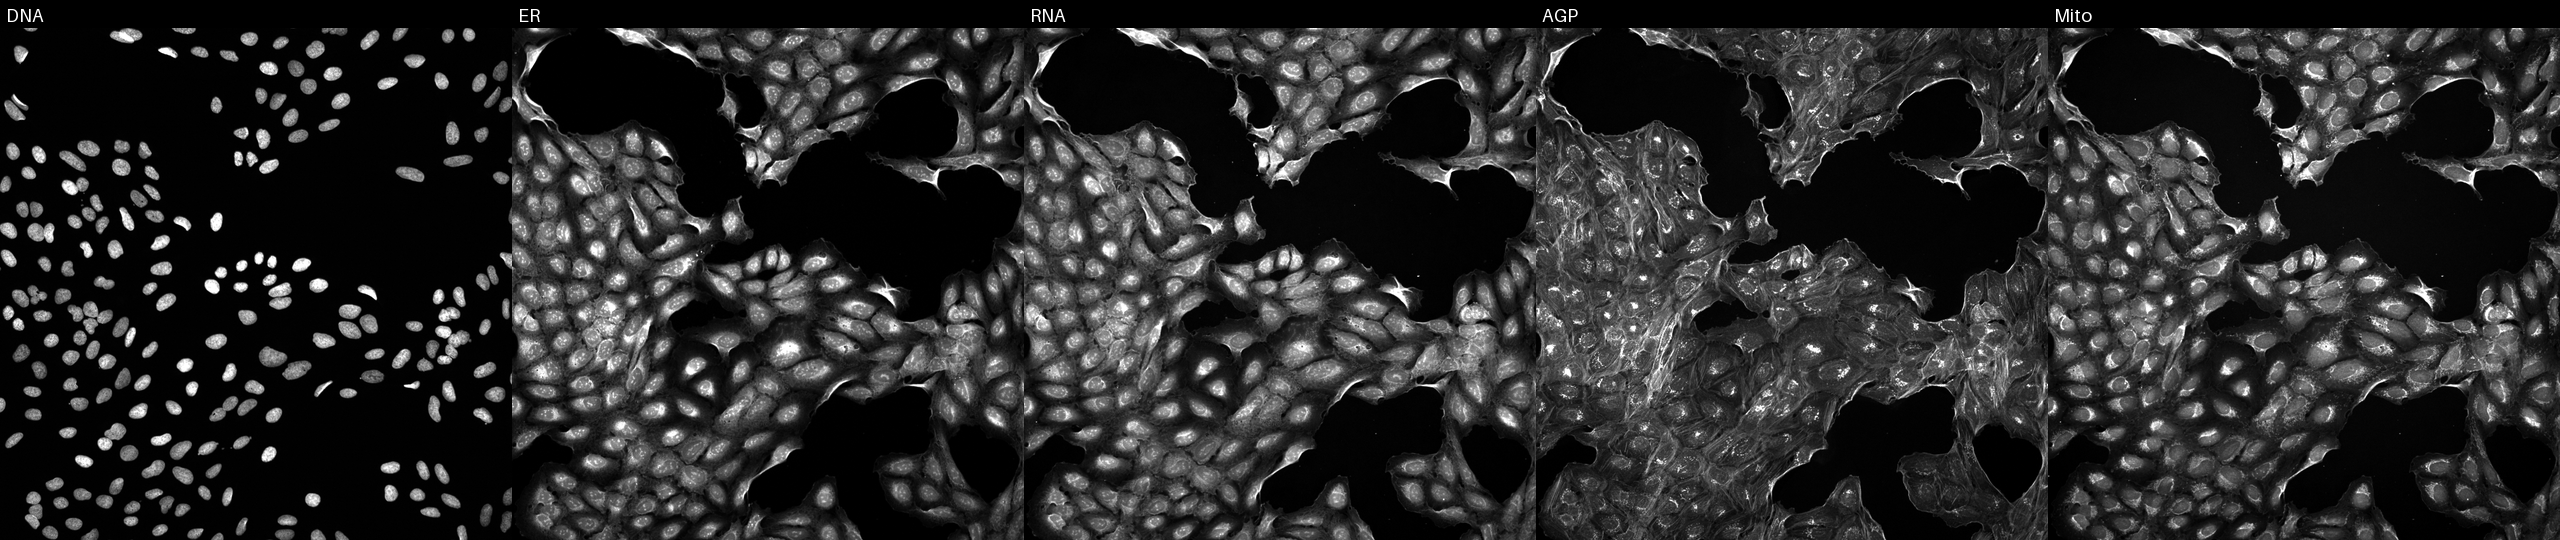
This image strip shows the five Cell Painting channels for a single field of U2OS cells perturbed with a small-molecule compound (InChIKey SPQWIKYHTAKAOE-UHFFFAOYSA-N) (JUMP id JCP2022_084811). The five panels, left to right, show Hoechst 33342, concanavalin A, SYTO 14, phalloidin and WGA, MitoTracker.